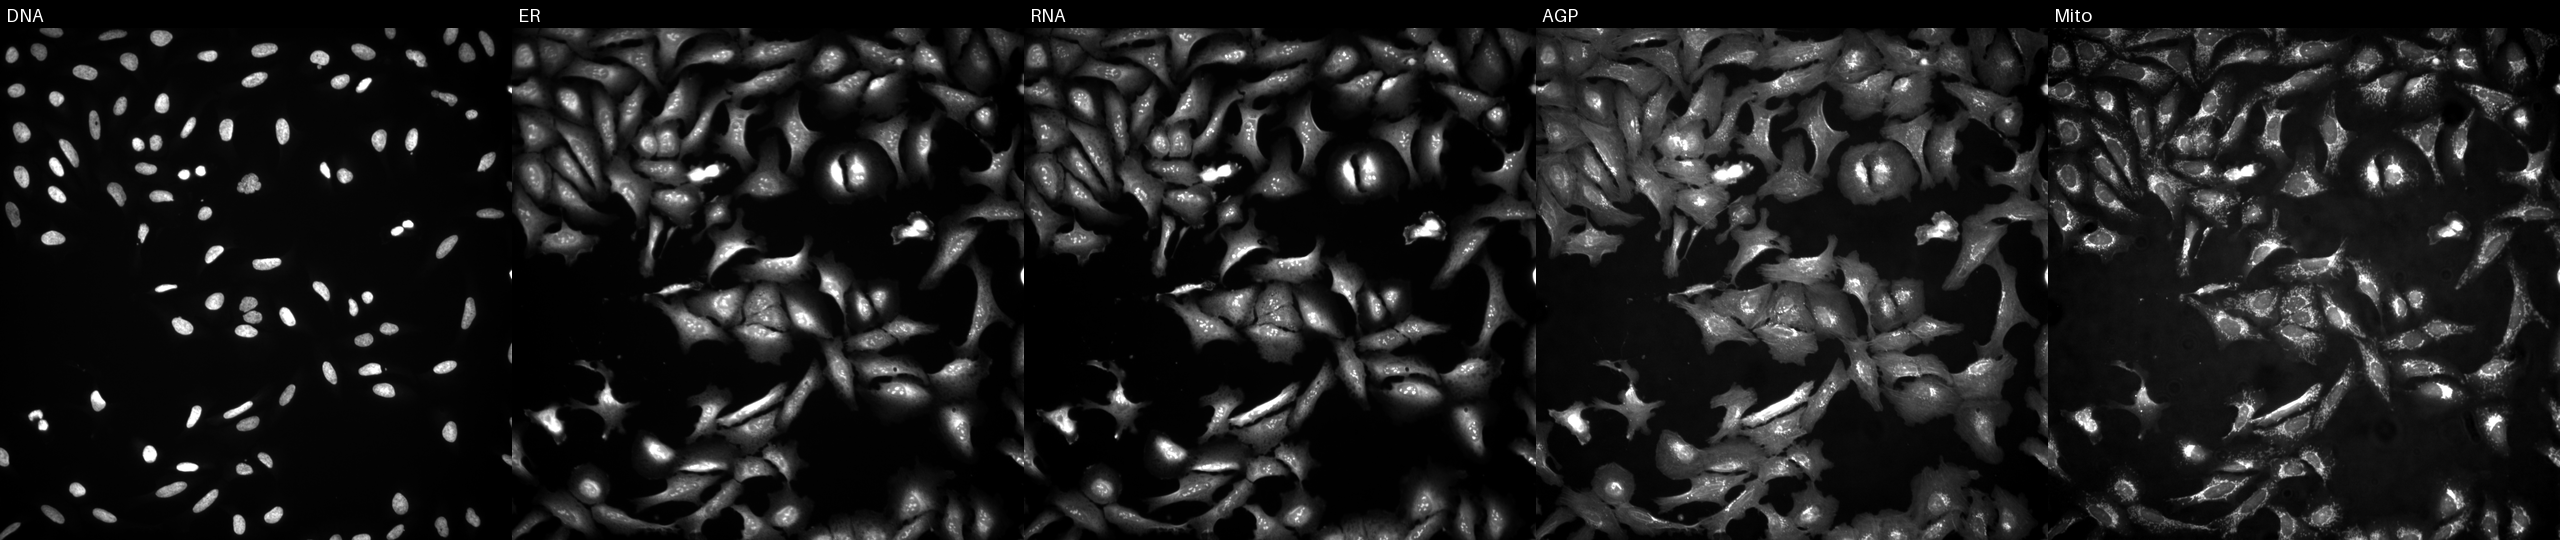
From left to right: DNA, ER, RNA, AGP, and Mito. U2OS osteosarcoma cells transduced with an ORF construct for SEMA4D (JUMP id JCP2022_907126). Cell Painting assay, JUMP-CP dataset. Source 4, plate BR00124787, well G04.